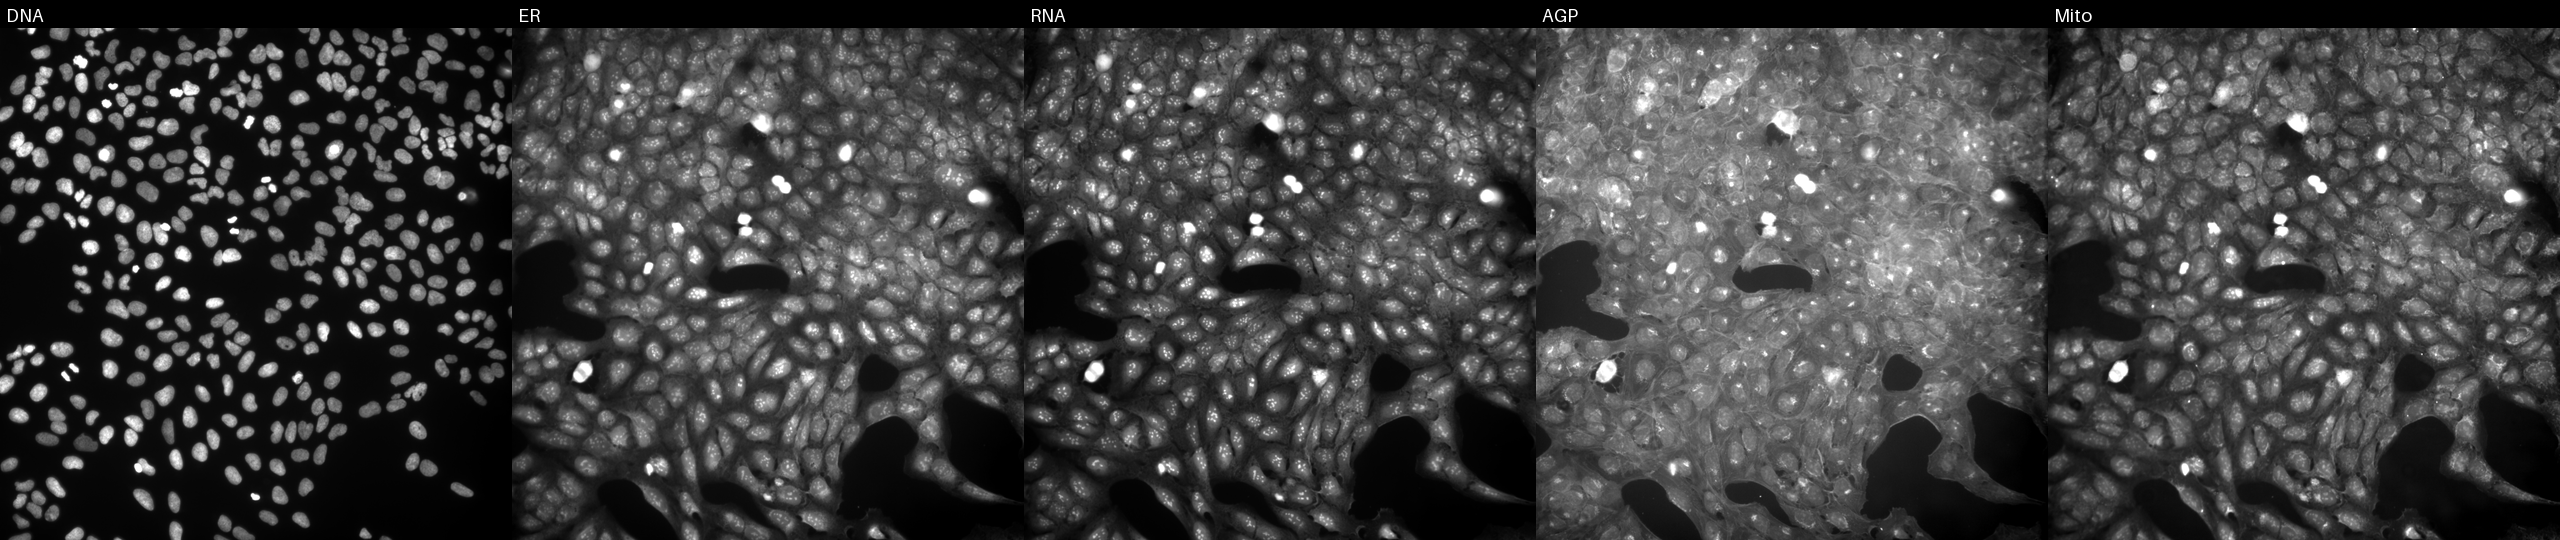
This image strip shows the five Cell Painting channels for a single field of U2OS cells perturbed with a small-molecule compound [SMILES: COc1ccc(NC(=O)c2cccc(Cl)c2Cl)cc1OC]. The five panels, left to right, show DNA, ER, RNA, AGP, and Mito.